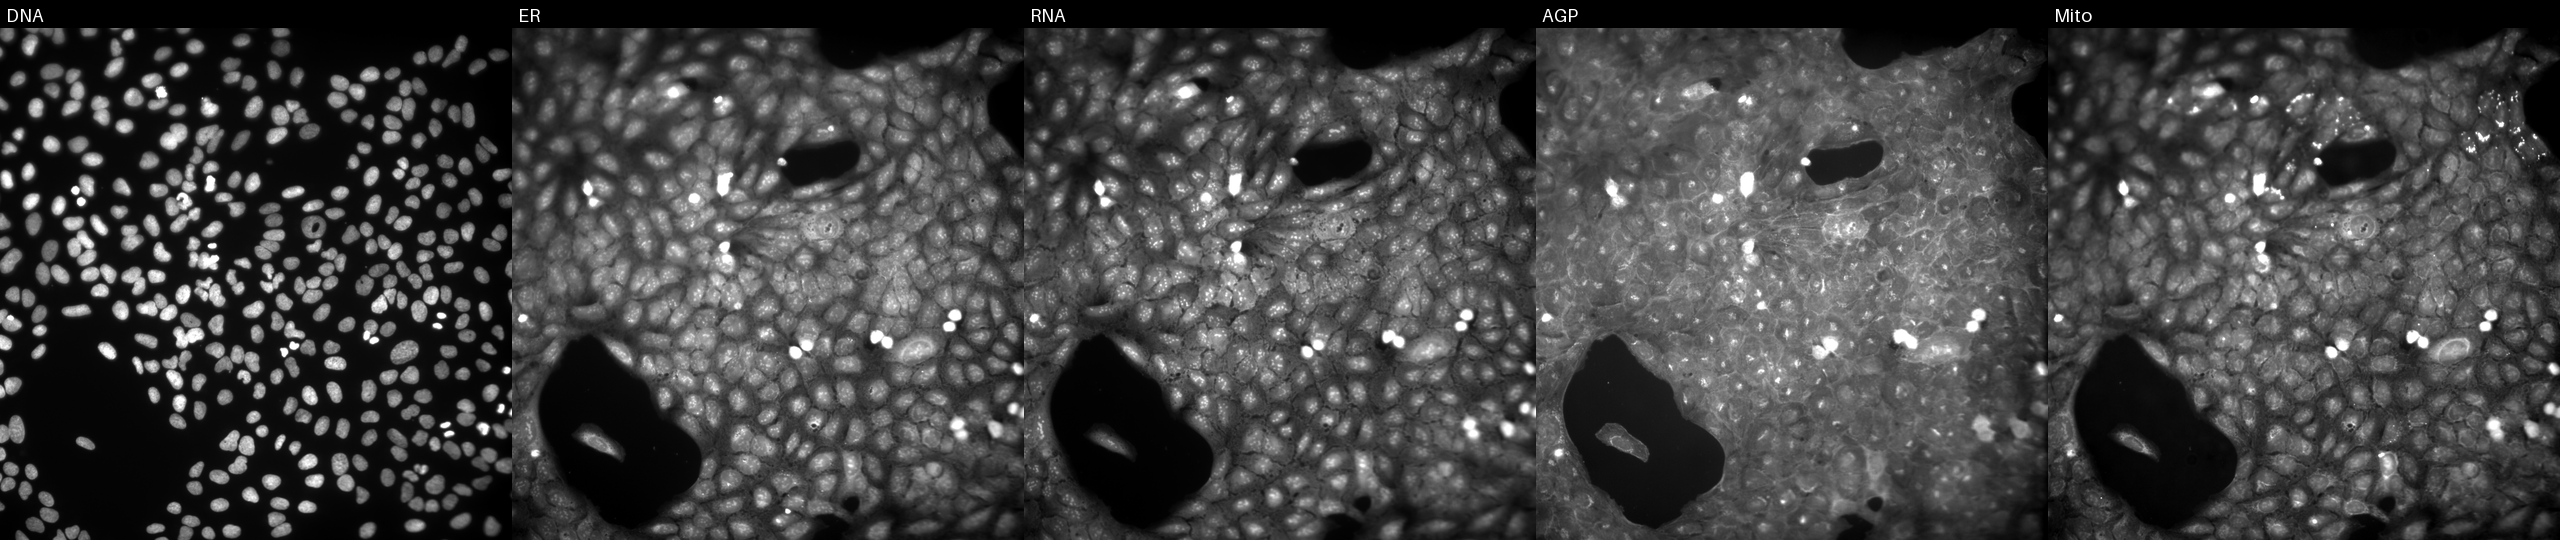
Panels show, left to right, DNA, ER, RNA, AGP, and Mito. U2OS osteosarcoma cells exposed to a small-molecule compound (InChIKey IUAWXZMJHJYKSZ-UHFFFAOYSA-N) [SMILES: Cc1ccc2nsnc2c1S(=O)(=O)Nc1ccc(Cl)cc1] (JUMP id JCP2022_037413). Cell Painting assay, JUMP-CP dataset.